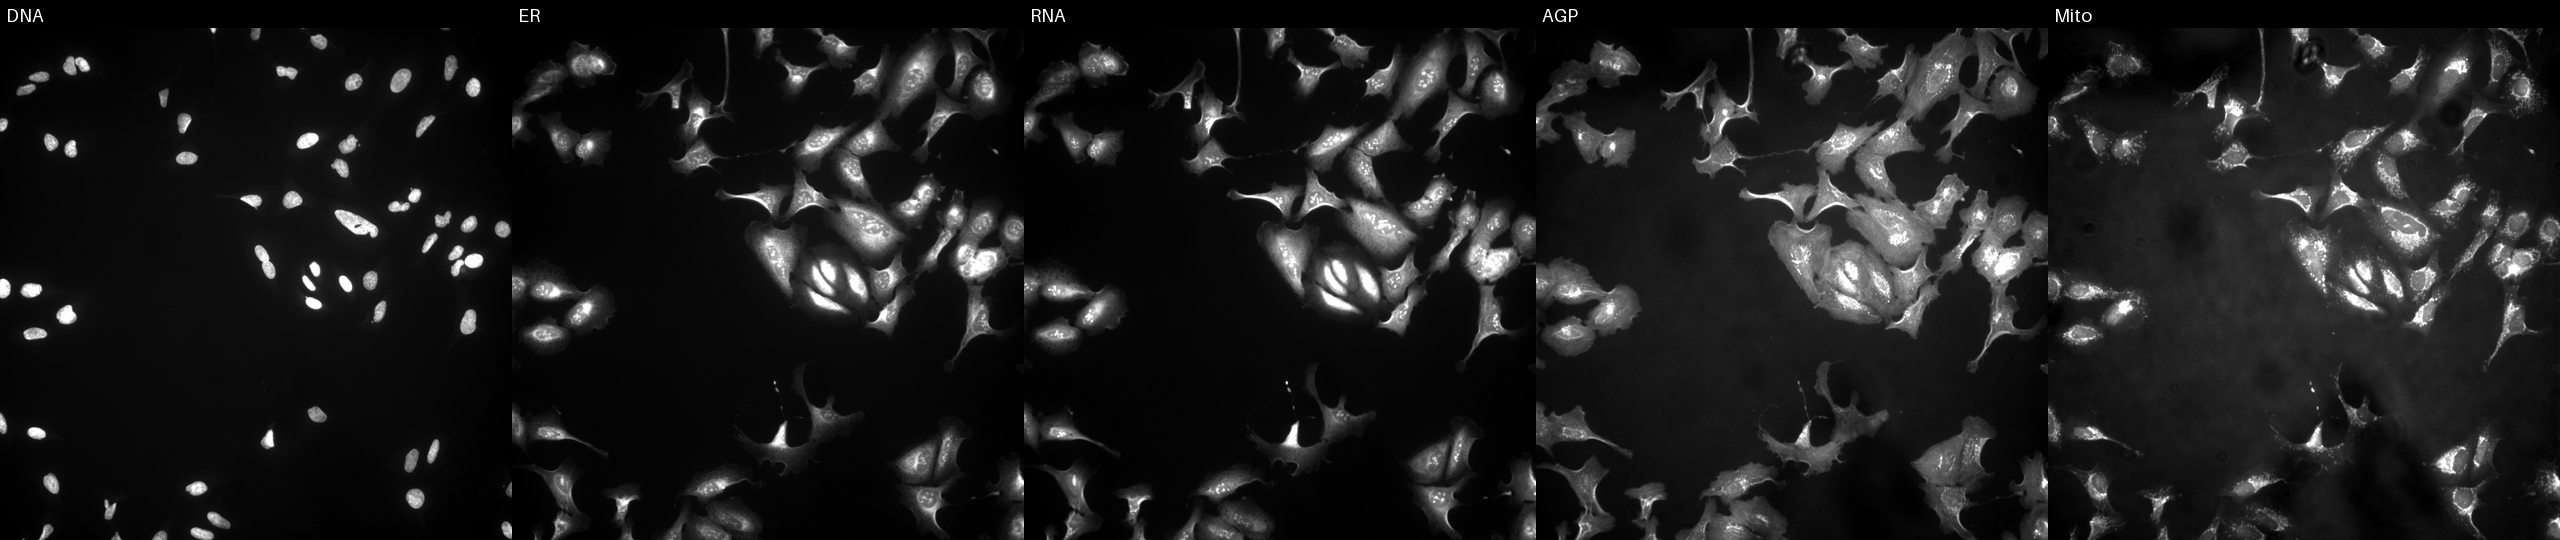
U2OS cells, Cell Painting assay, overexpressing C7orf25 via ORF transduction. From left to right: Hoechst 33342, concanavalin A, SYTO 14, phalloidin and WGA, MitoTracker. Each panel is percentile-stretched 16-bit fluorescence.